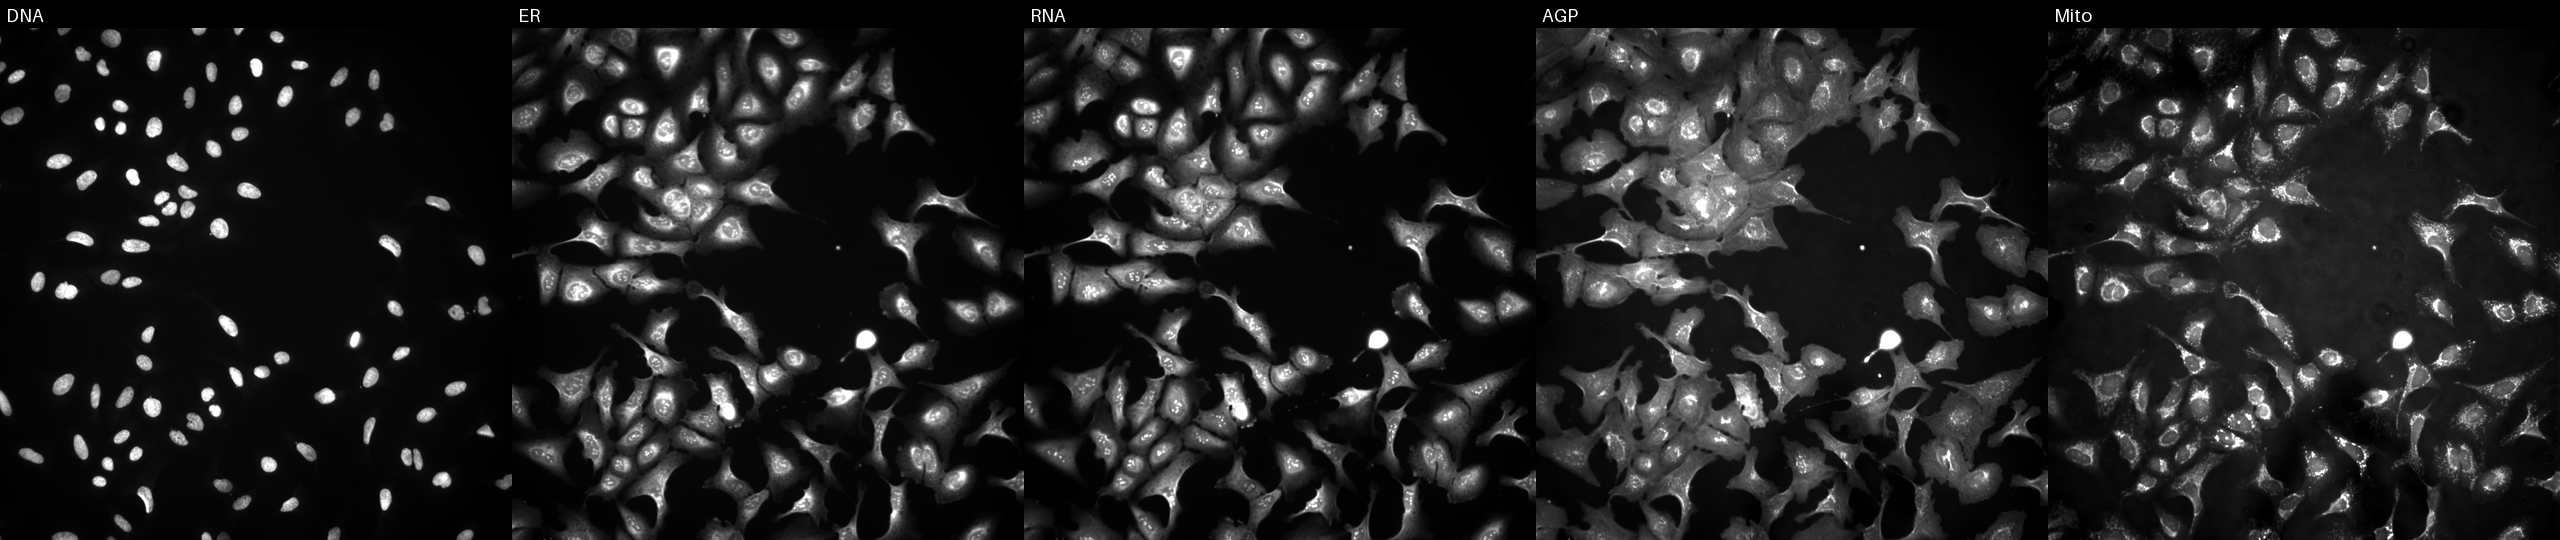
JUMP Cell Painting — ORF plate. U2OS cells overexpressing C20orf141 via ORF transduction. Channels (left→right): DNA, ER, RNA, AGP, and Mito.